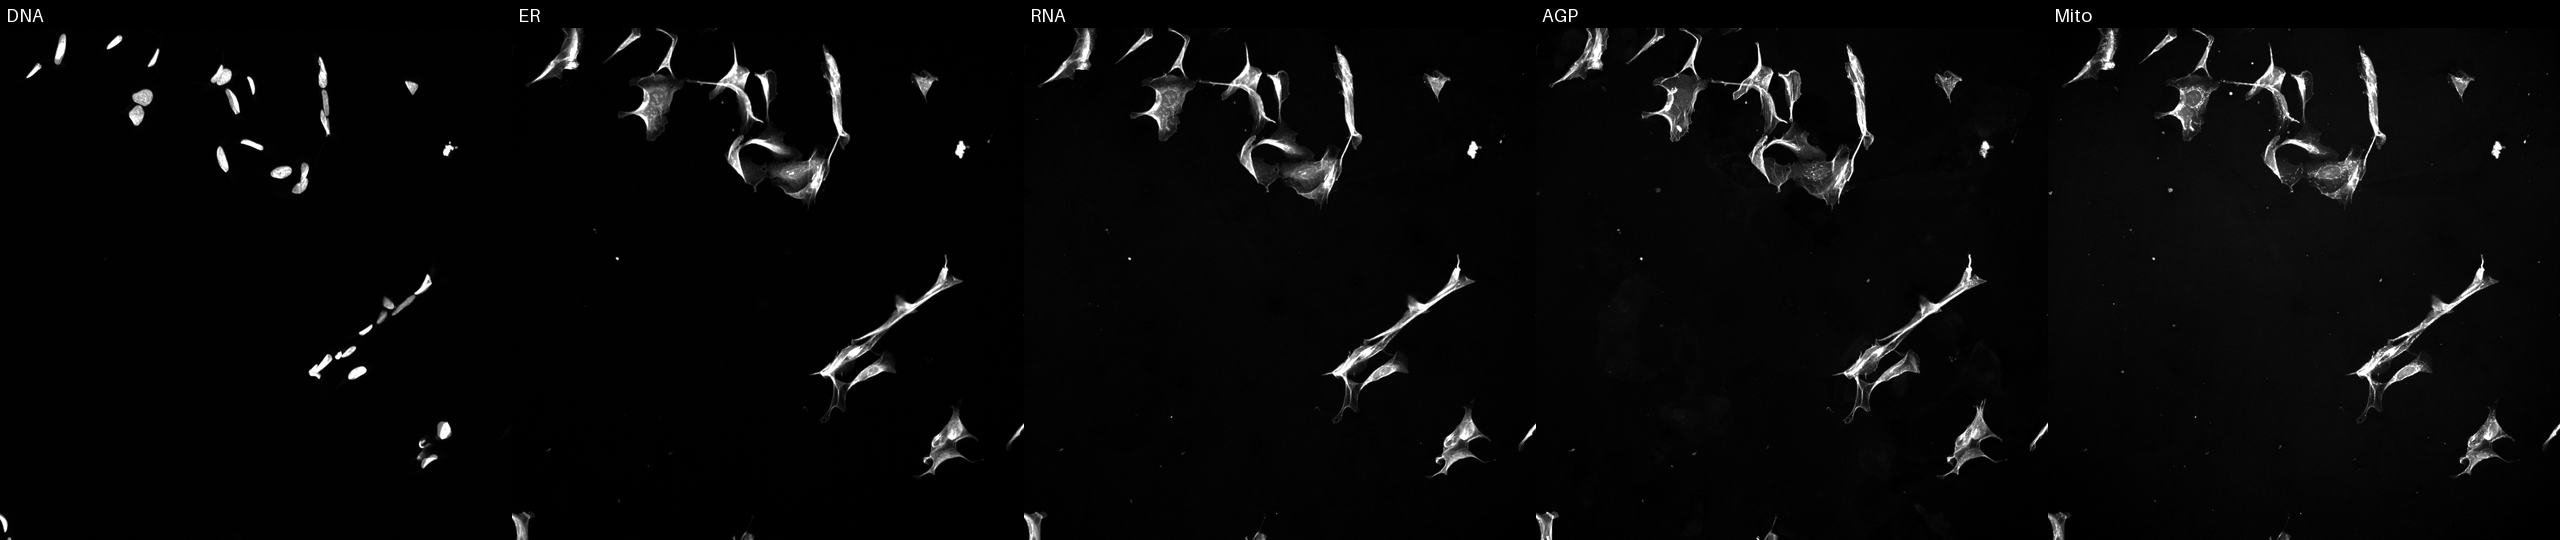
JUMP Cell Painting — TARGET2 plate. U2OS cells perturbed with a small-molecule compound (JUMP id JCP2022_109043). Panels show, left to right, Hoechst 33342, concanavalin A, SYTO 14, phalloidin and WGA, MitoTracker.